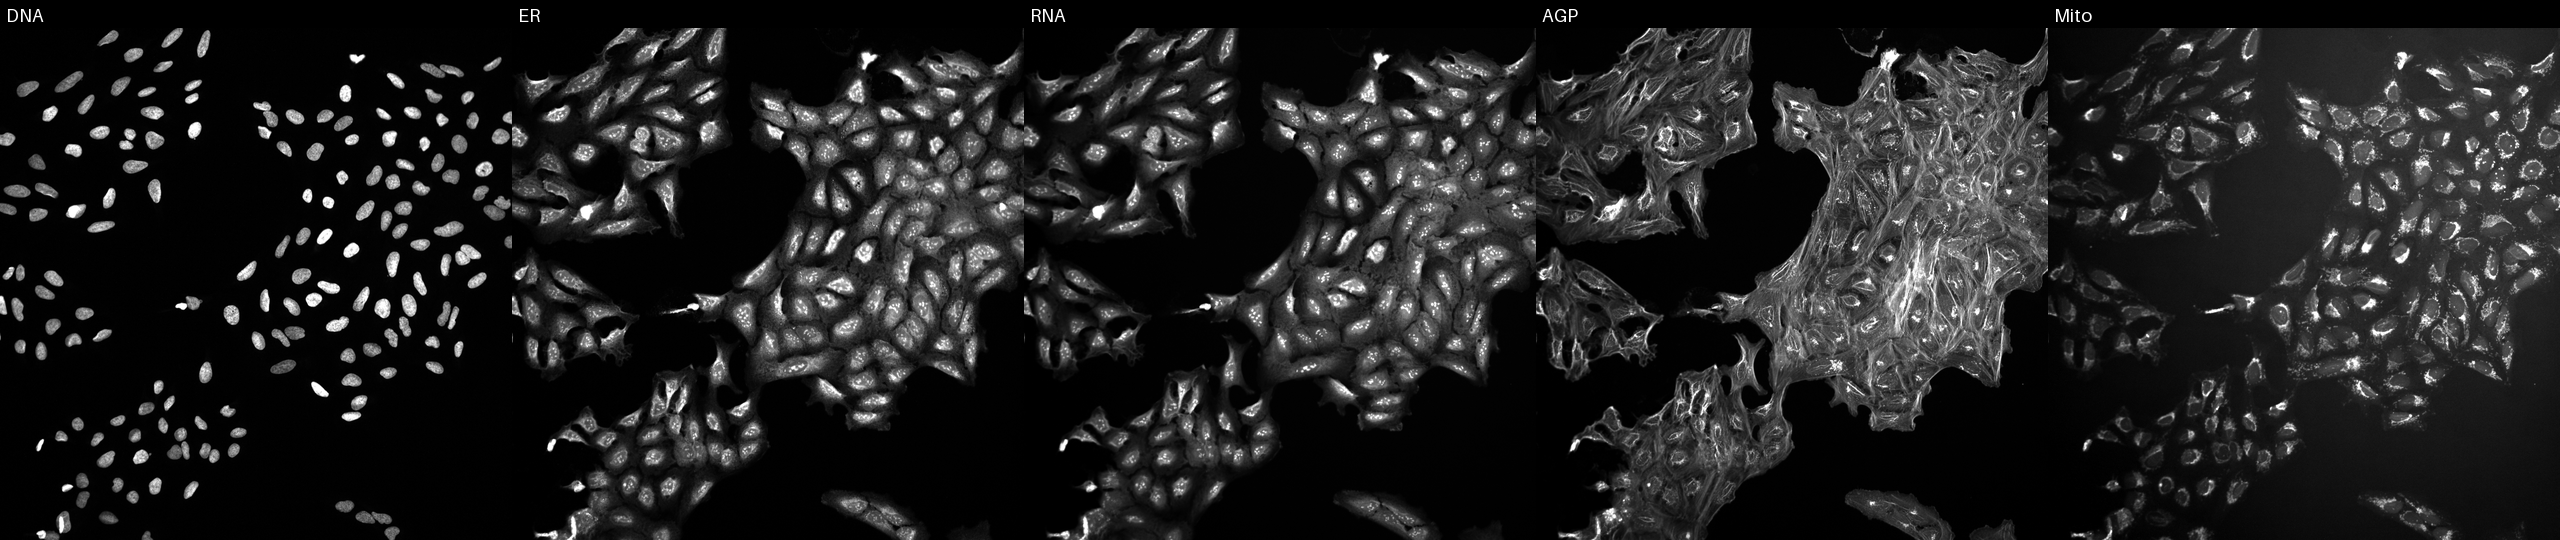
JUMP Cell Painting — TARGET2 plate. U2OS cells exposed to DMSO alone as a negative control (JUMP id JCP2022_033924). Channels (left→right): DNA, ER, RNA, AGP, and Mito.